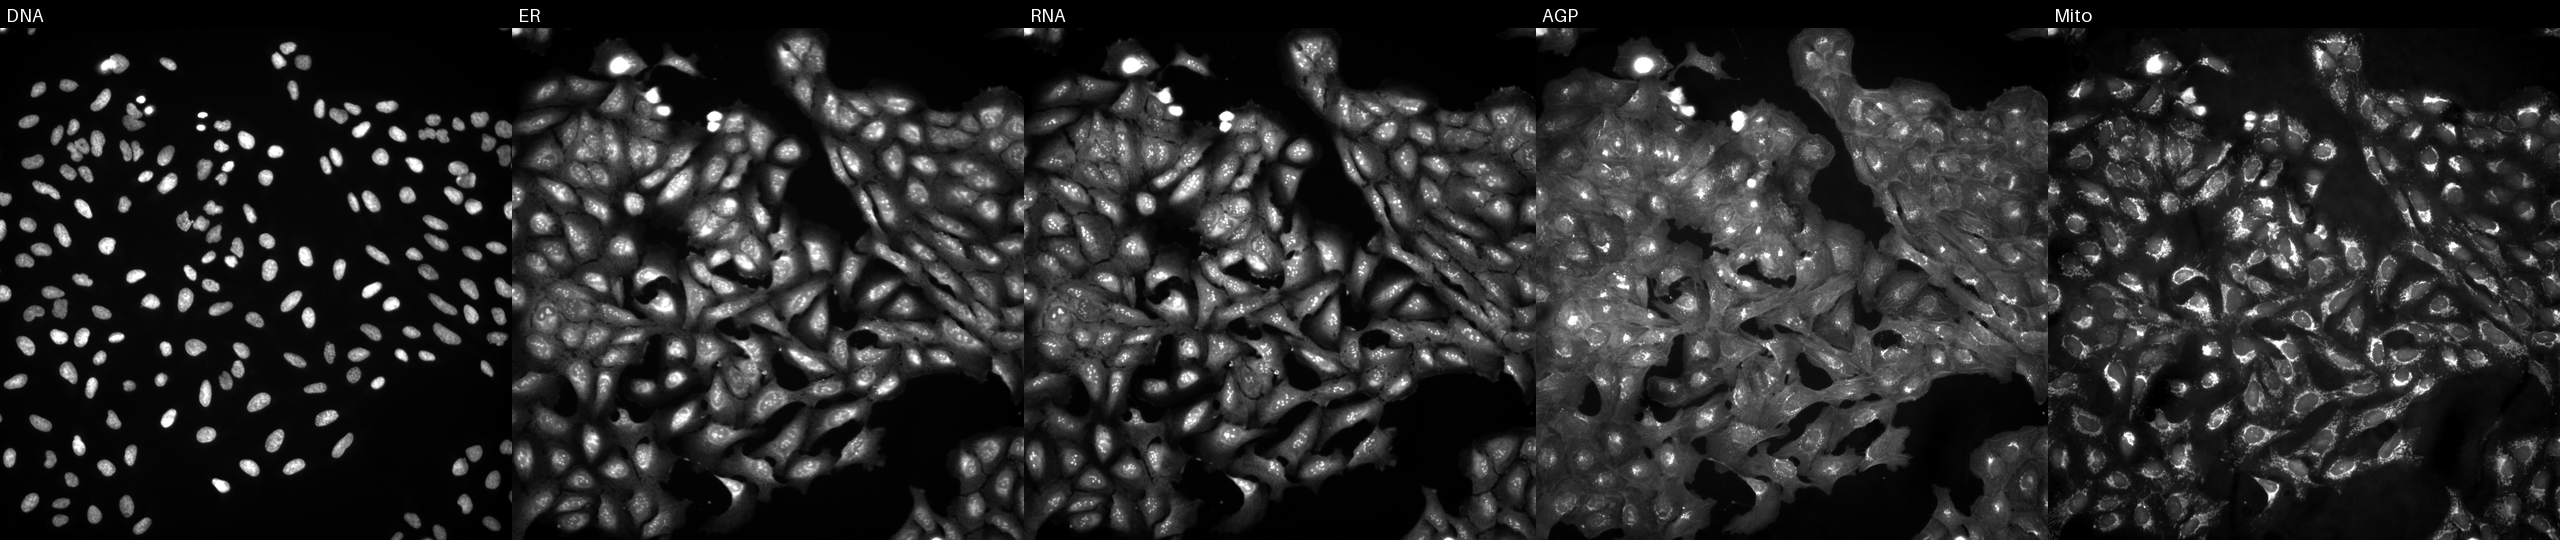
Five-channel Cell Painting image of U2OS cells untreated (empty-well control) (JUMP id JCP2022_999999). Panels show, left to right, DNA (nuclei); ER (endoplasmic reticulum); RNA (nucleoli and cytoplasmic RNA); AGP (actin cytoskeleton, Golgi, and plasma membrane); Mito (mitochondria).